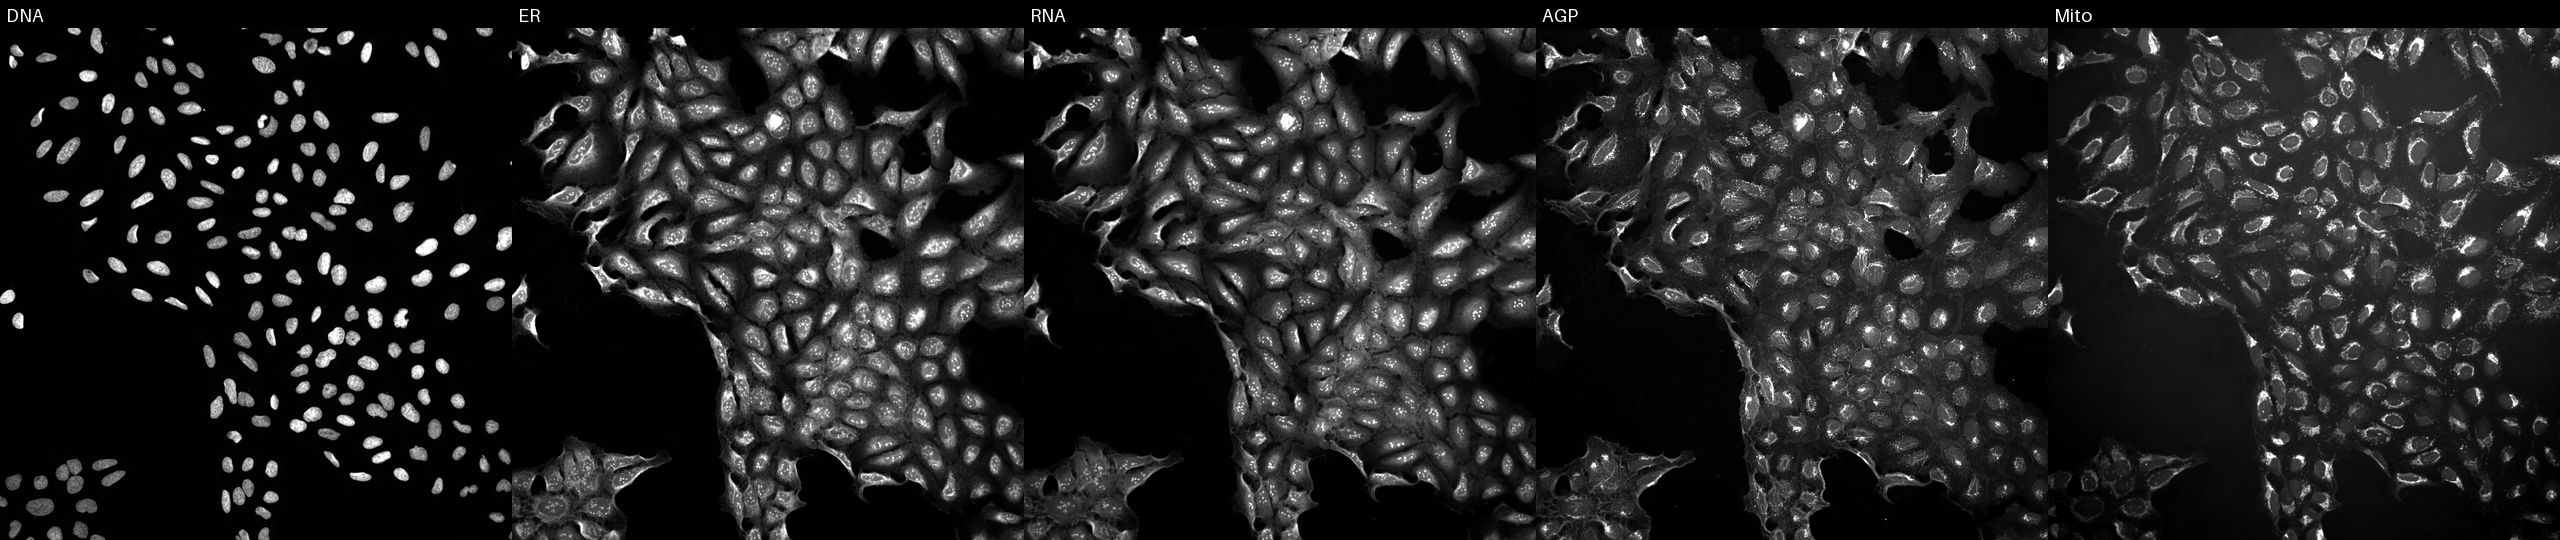
U2OS cells, Cell Painting assay, perturbed with a small-molecule compound (InChIKey JPGQOUSTVILISH-UHFFFAOYSA-N) (JUMP id JCP2022_041253). Panels show, left to right, DNA, ER, RNA, AGP, and Mito. Each panel is percentile-stretched 16-bit fluorescence.